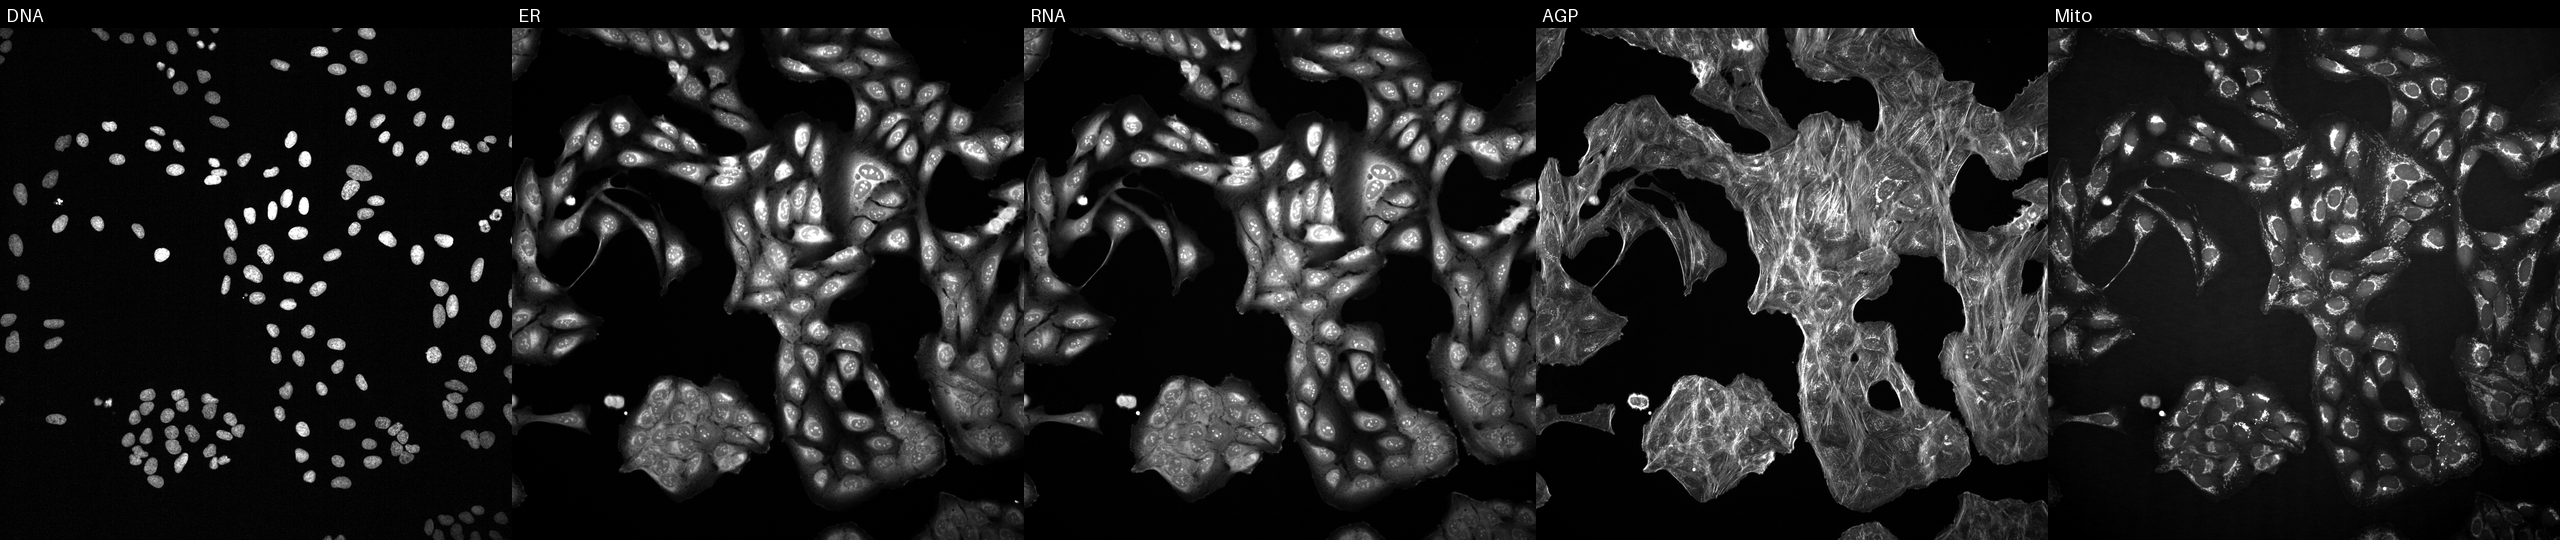
JUMP Cell Painting — COMPOUND plate. U2OS cells with an unidentified perturbation (not annotated in JUMP metadata). Panels show, left to right, Hoechst 33342, concanavalin A, SYTO 14, phalloidin and WGA, MitoTracker. Source 2, plate 1053601756, well H12.